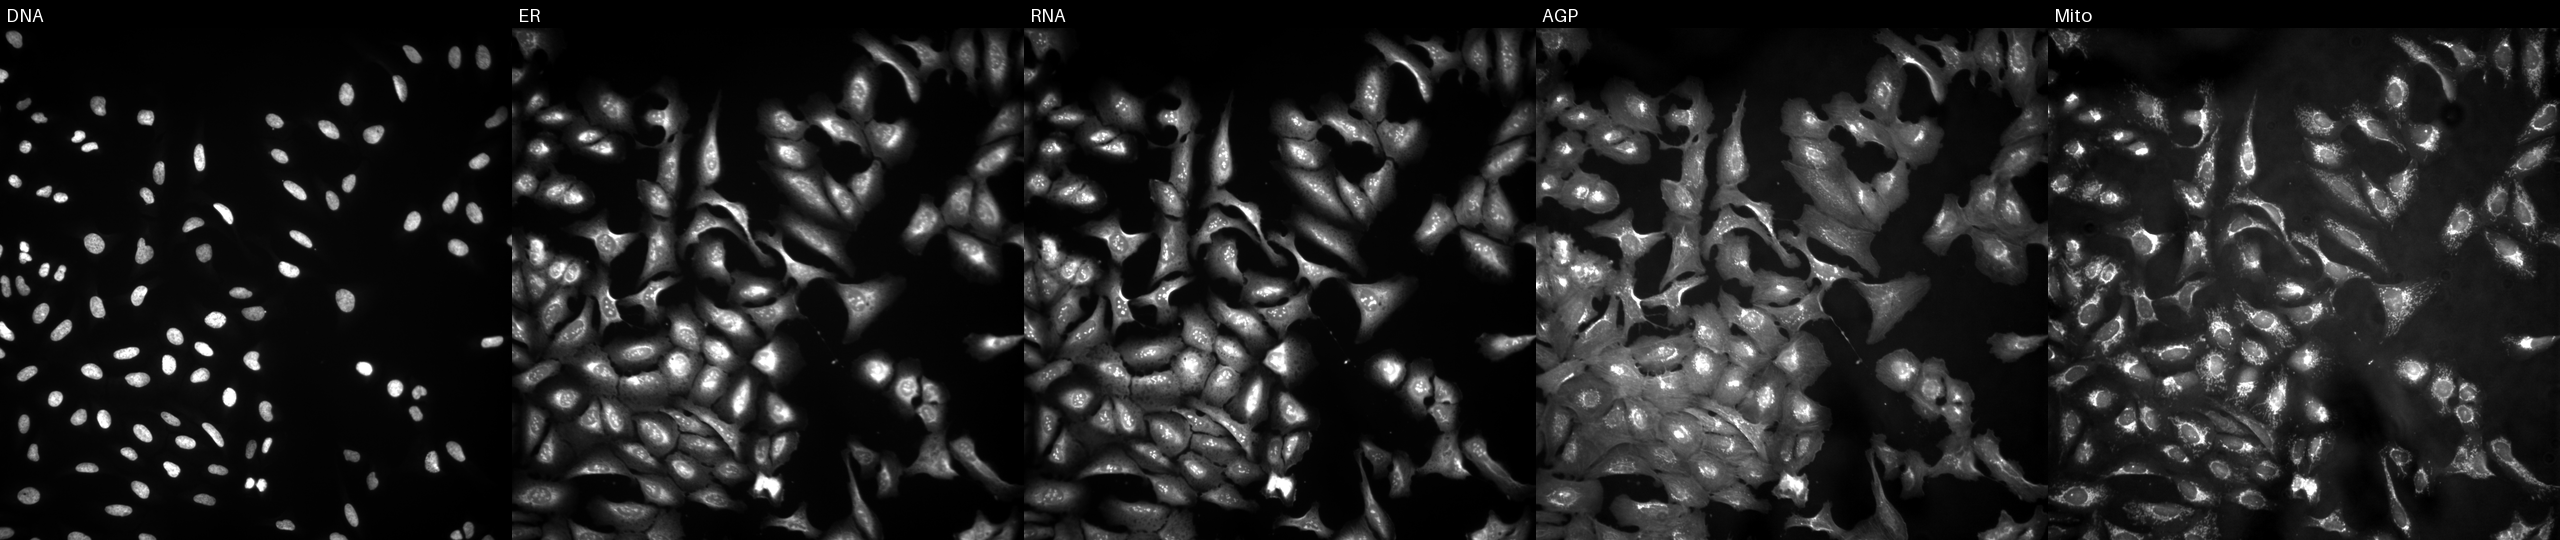
U2OS cells, Cell Painting assay, with FBXO30 overexpressed (ORF) (JUMP id JCP2022_911908). The five panels, left to right, show Hoechst 33342, concanavalin A, SYTO 14, phalloidin and WGA, MitoTracker. Each panel is percentile-stretched 16-bit fluorescence. Source 4, plate BR00121543, well I20.